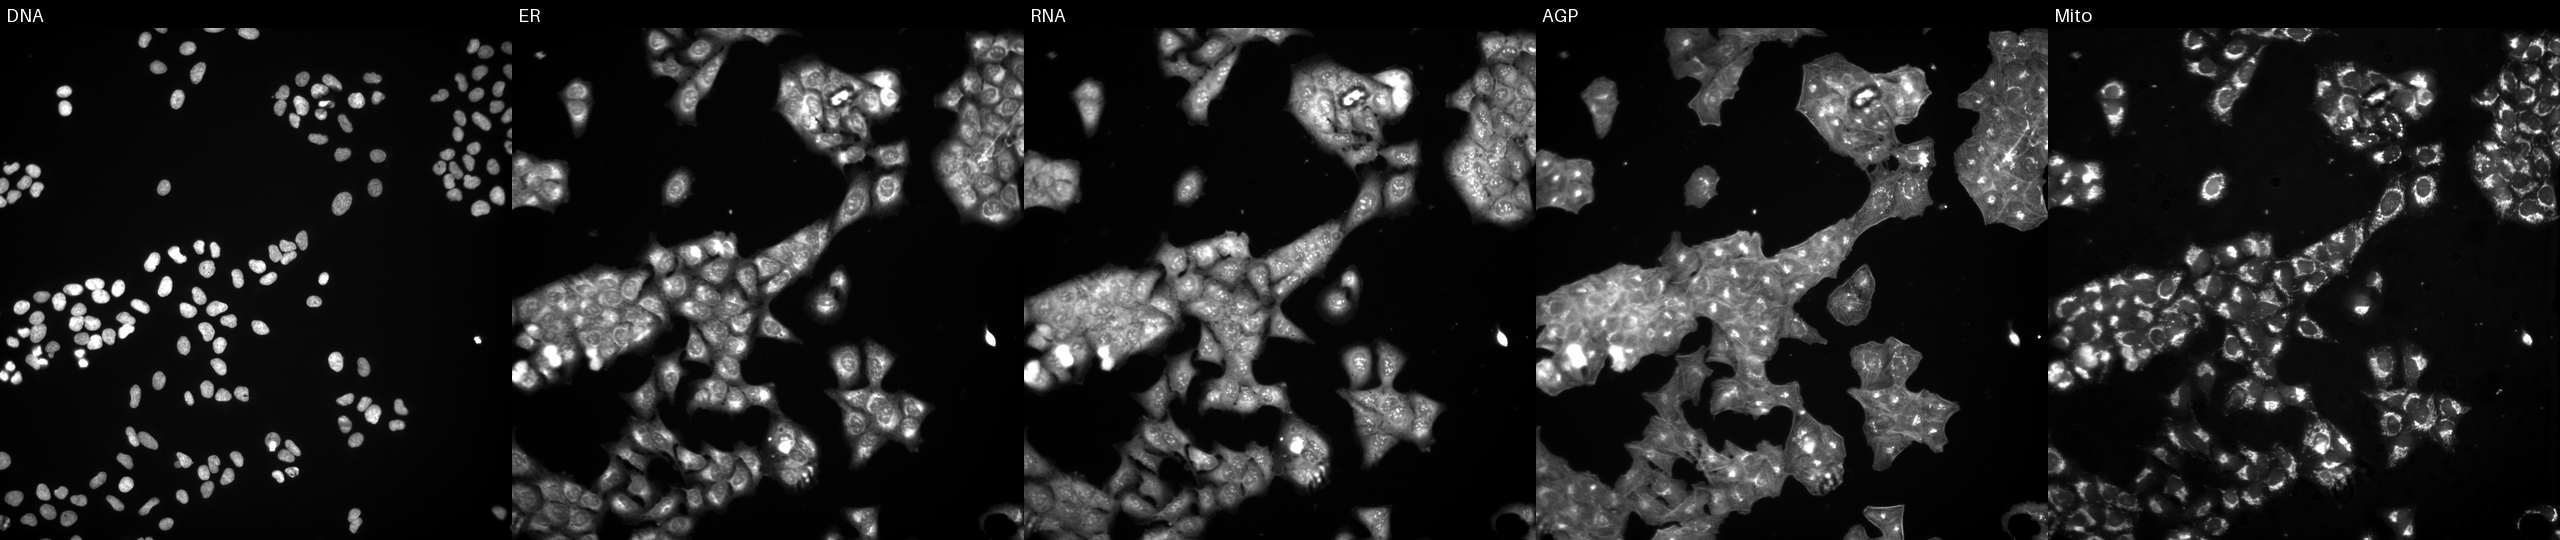
This image strip shows the five Cell Painting channels for a single field of U2OS cells treated with NVS-PAK1-1 (positive-control compound) (JUMP id JCP2022_064022). From left to right: DNA (nuclei); ER (endoplasmic reticulum); RNA (nucleoli and cytoplasmic RNA); AGP (actin cytoskeleton, Golgi, and plasma membrane); Mito (mitochondria). Source 3, plate BR5867a3, well J24.